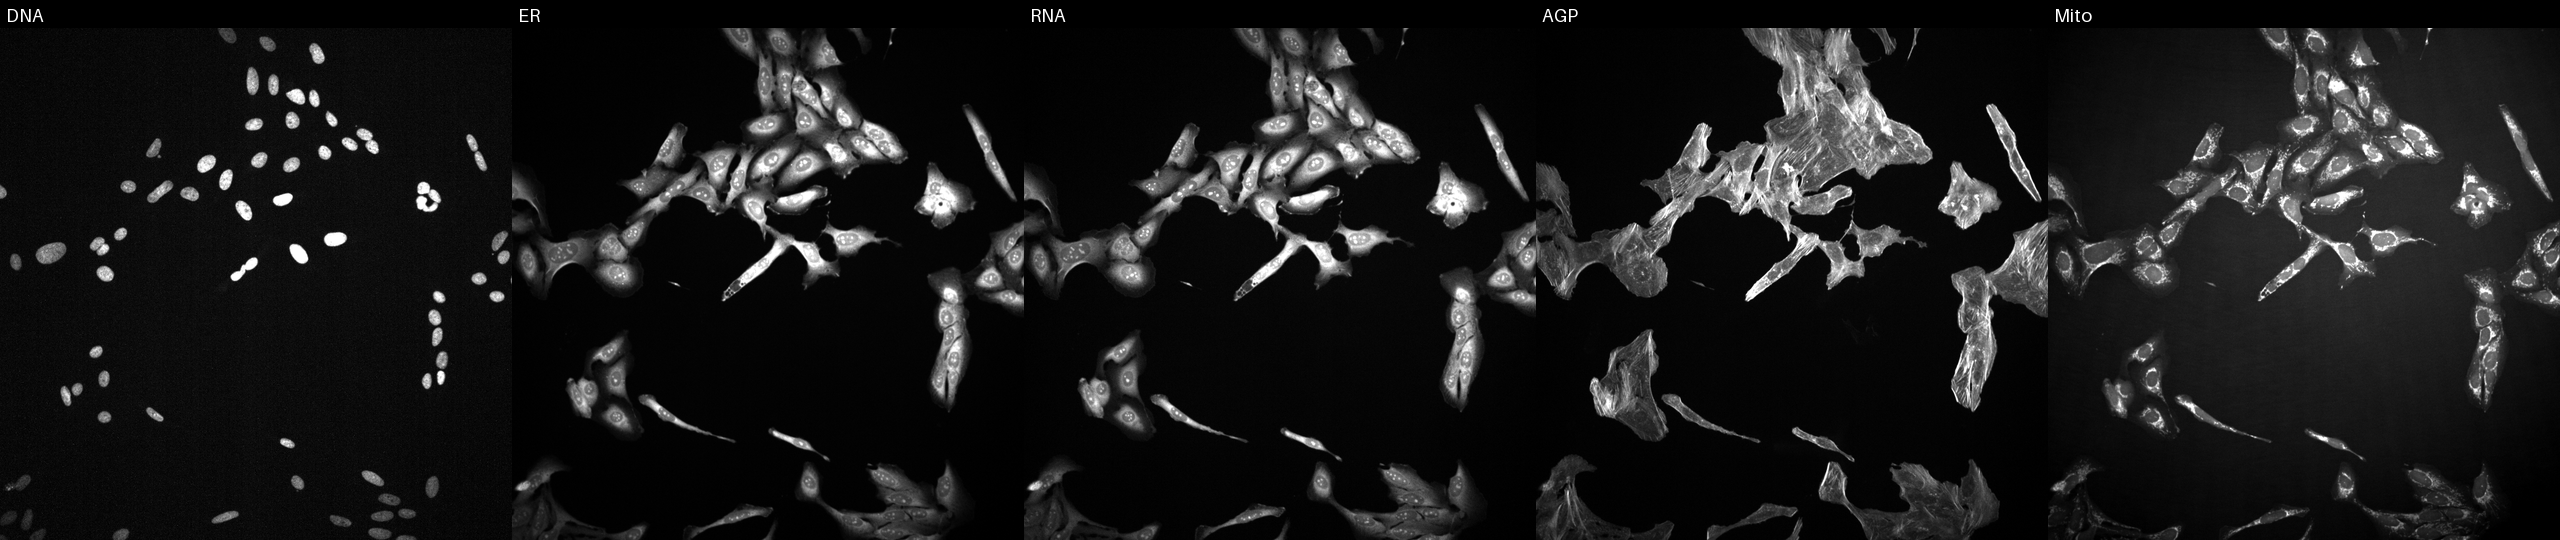
JUMP Cell Painting — TARGET2 plate. U2OS cells treated with a small-molecule compound (InChIKey WYWHKKSPHMUBEB-UHFFFAOYSA-N) (JUMP id JCP2022_102083). Panels show, left to right, DNA (nuclei); ER (endoplasmic reticulum); RNA (nucleoli and cytoplasmic RNA); AGP (actin cytoskeleton, Golgi, and plasma membrane); Mito (mitochondria).